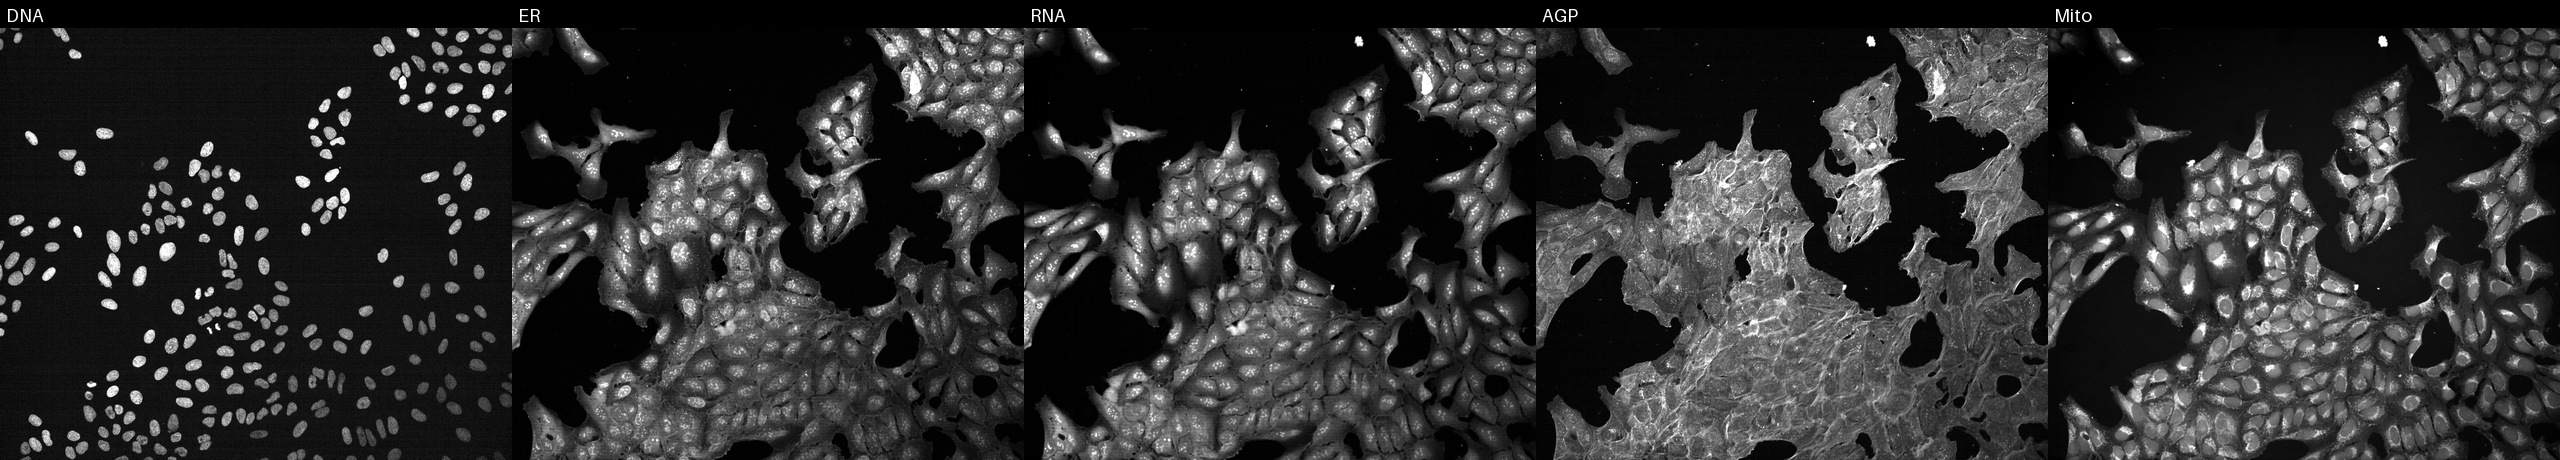
This image strip shows the five Cell Painting channels for a single field of U2OS cells exposed to a small-molecule compound (InChIKey NYNZQNWKBKUAII-UHFFFAOYSA-N). From left to right: DNA, ER, RNA, AGP, and Mito.